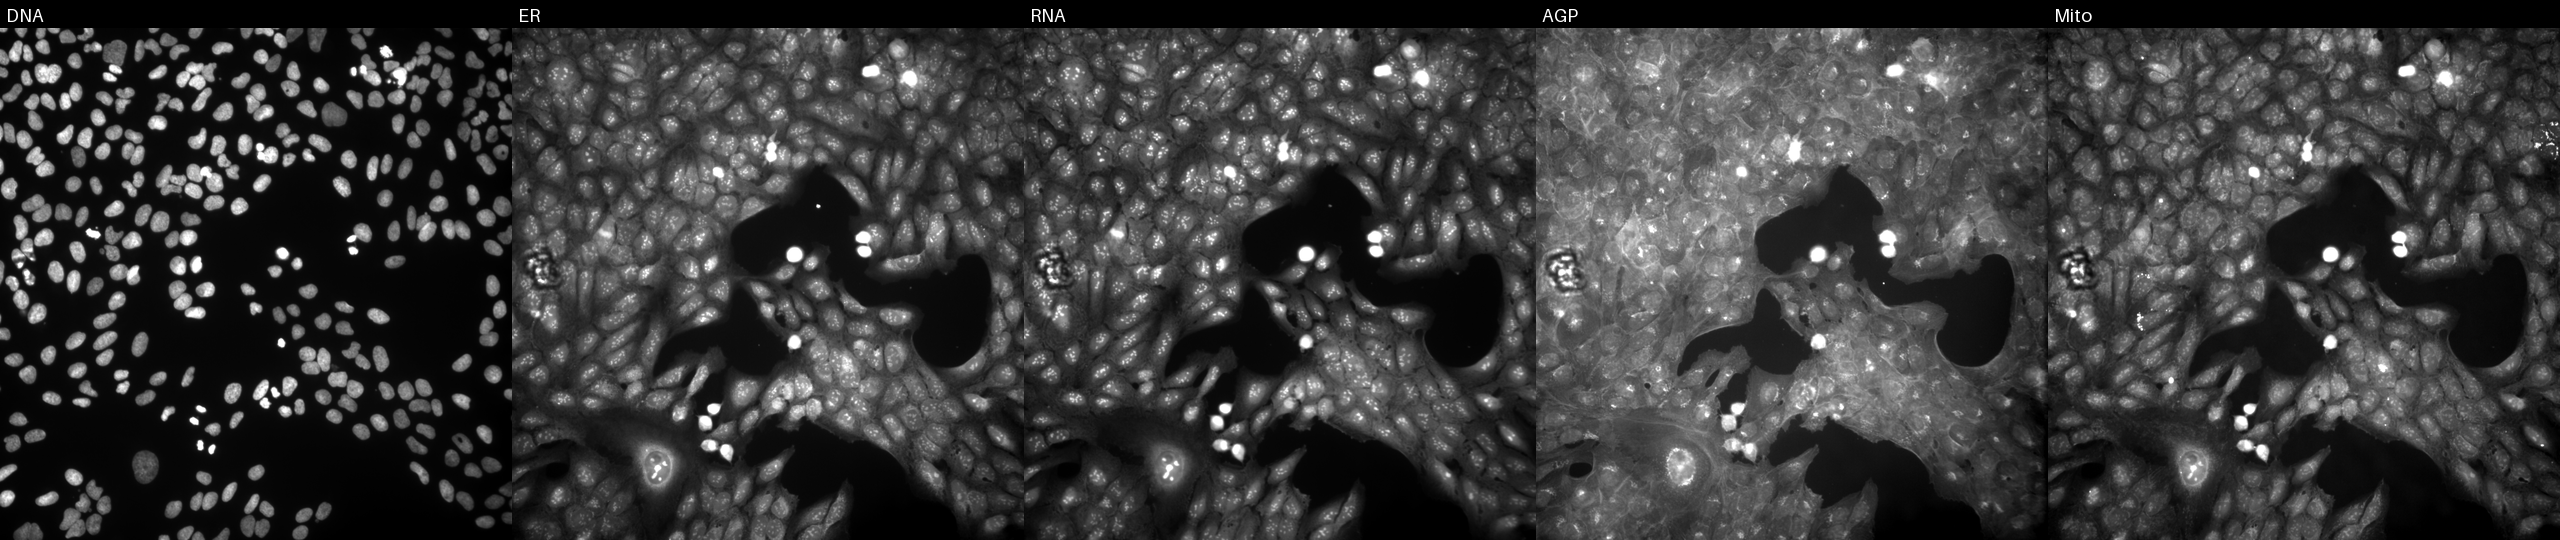
This image strip shows the five Cell Painting channels for a single field of U2OS cells treated with a small-molecule compound (InChIKey LGZPECRBROJIHY-UHFFFAOYSA-N). From left to right: Hoechst 33342, concanavalin A, SYTO 14, phalloidin and WGA, MitoTracker. Source 9, plate GR00003382, well M35.